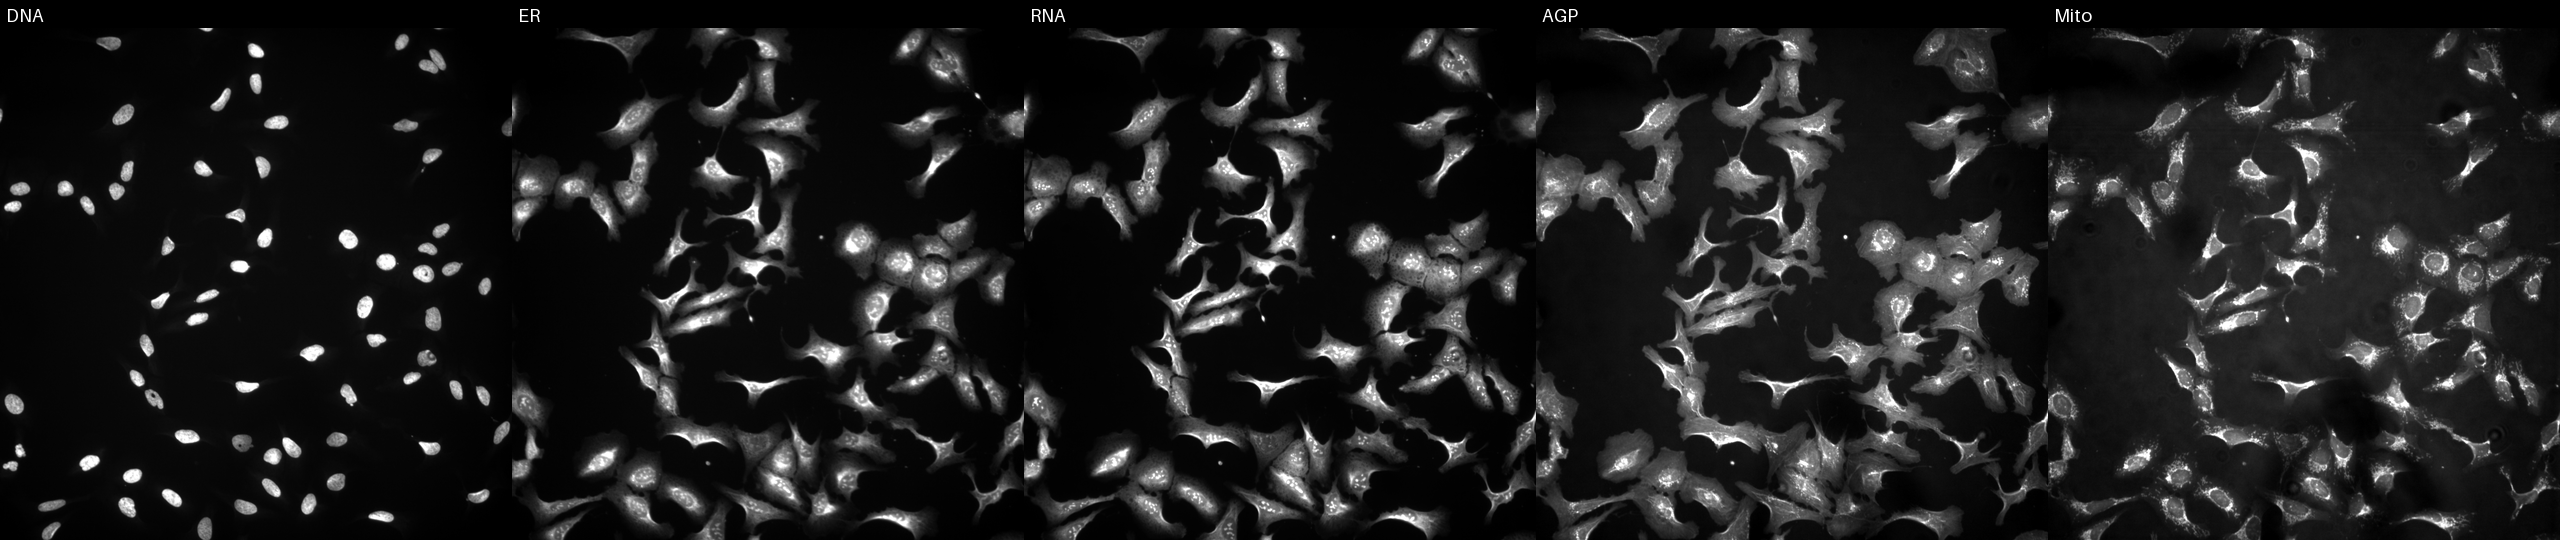
Five-channel Cell Painting image of U2OS cells with MYL12B overexpressed (ORF). From left to right: DNA (nuclei); ER (endoplasmic reticulum); RNA (nucleoli and cytoplasmic RNA); AGP (actin cytoskeleton, Golgi, and plasma membrane); Mito (mitochondria). Source 4, plate BR00121543, well H12.